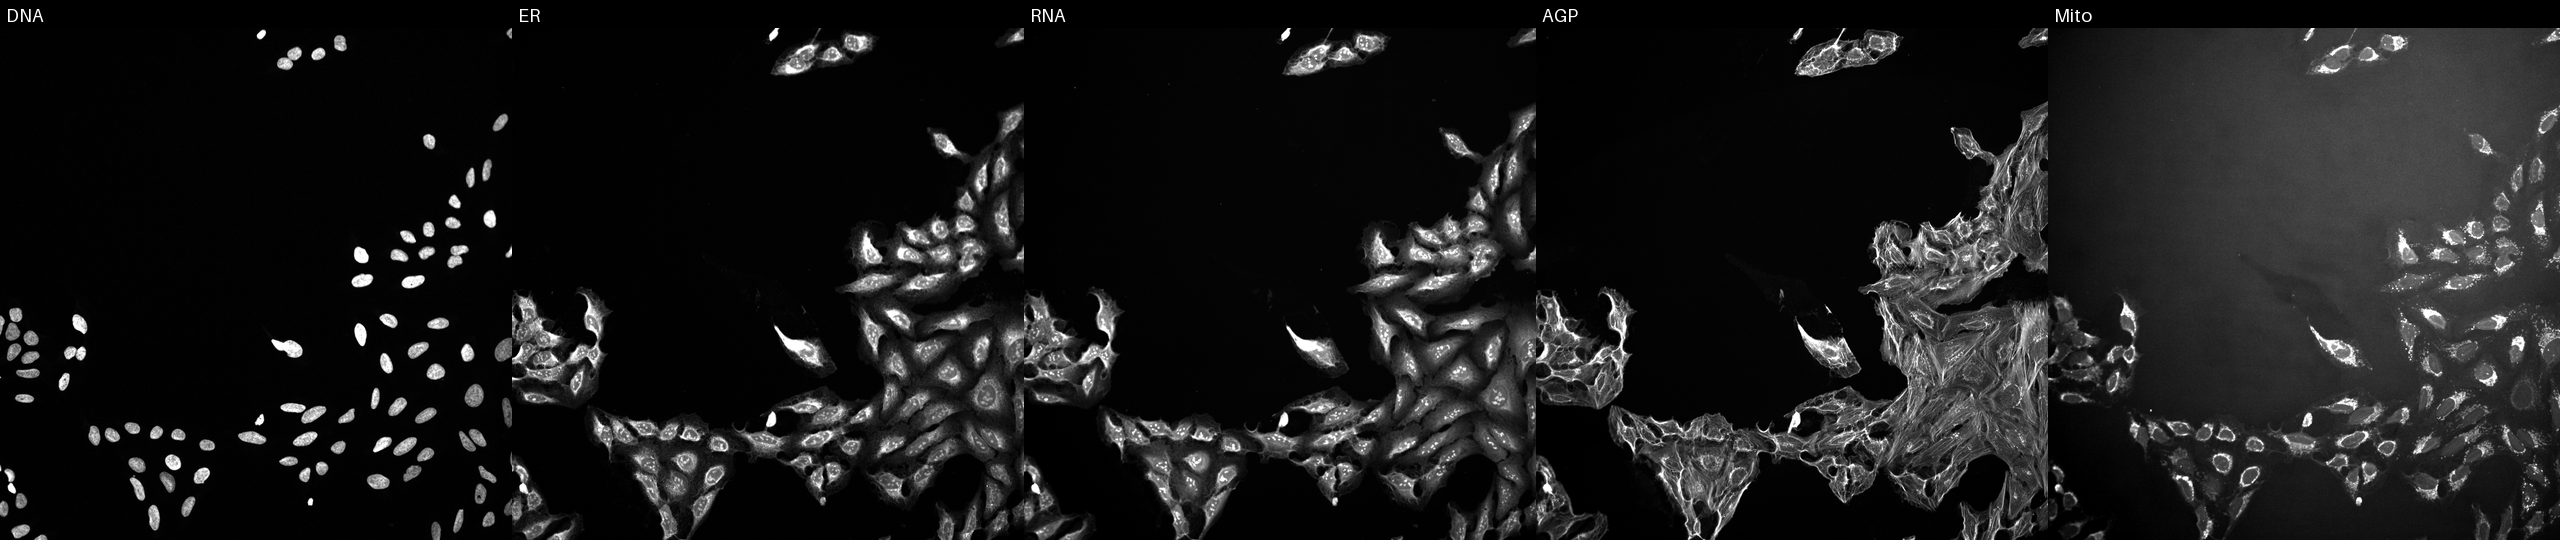
This image strip shows the five Cell Painting channels for a single field of U2OS cells perturbed with a small-molecule compound (InChIKey HFYPTENHTPNXGP-UHFFFAOYSA-N) [SMILES: O=C(O)c1ccc2c(c1)C(=O)N(c1cccc(Oc3ccc([N+](=O)[O-])cc3)c1)C2=O]. Panels show, left to right, Hoechst 33342, concanavalin A, SYTO 14, phalloidin and WGA, MitoTracker.